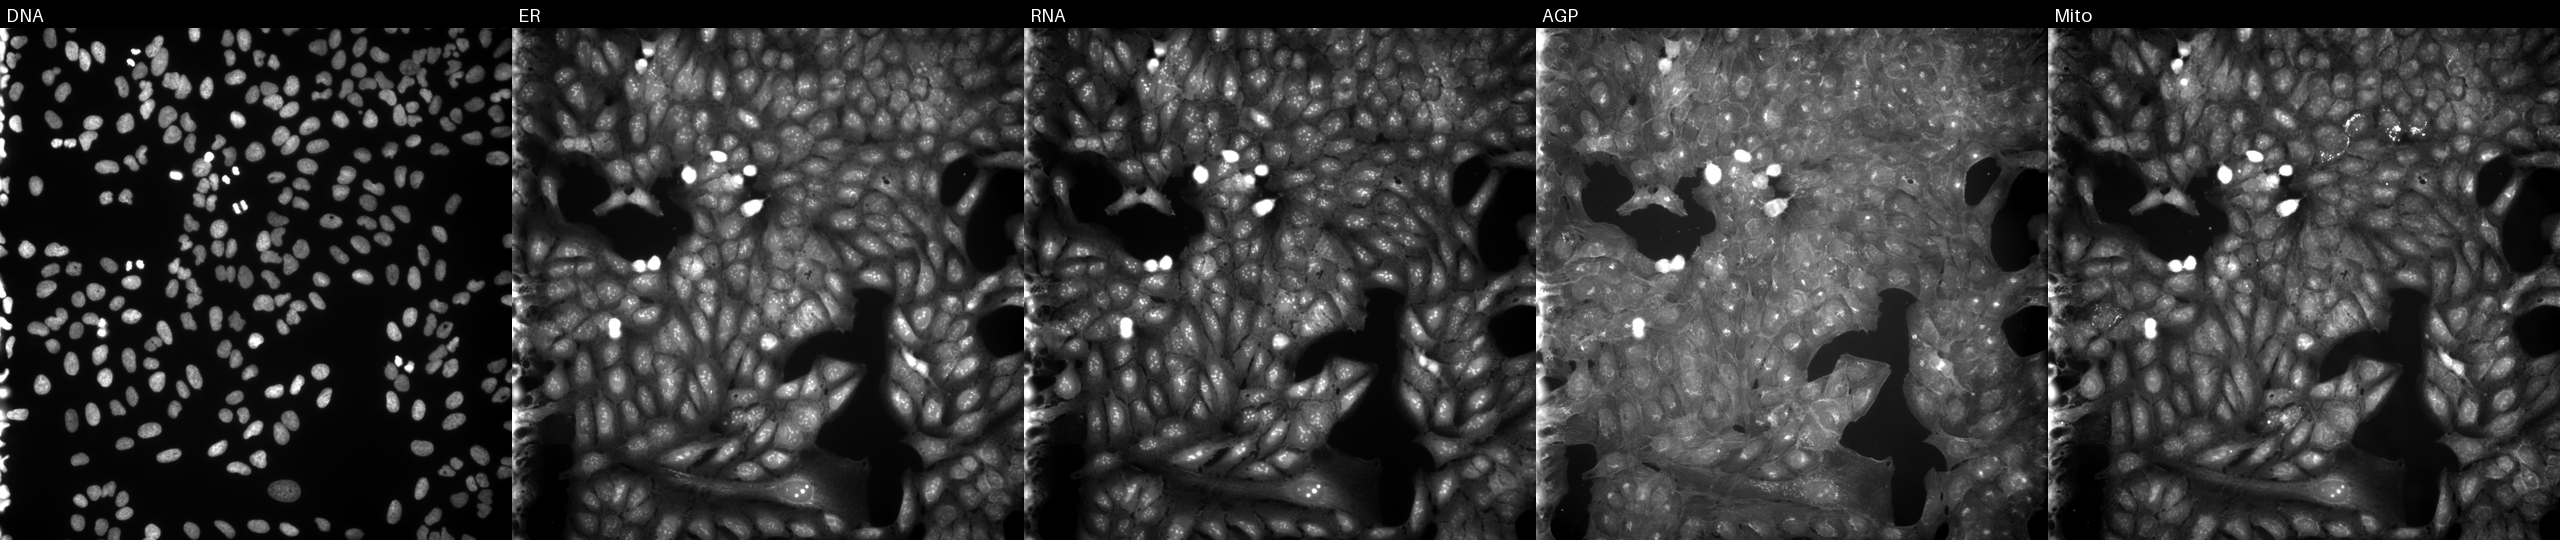
This image strip shows the five Cell Painting channels for a single field of U2OS cells treated with a small-molecule compound (InChIKey VVEPWWGDLOPOGP-UHFFFAOYSA-N) [SMILES: CC(Sc1n[nH]c(=O)[nH]c1=O)C(=O)OCc1ccccc1] (JUMP id JCP2022_096508). The five panels, left to right, show Hoechst 33342, concanavalin A, SYTO 14, phalloidin and WGA, MitoTracker.